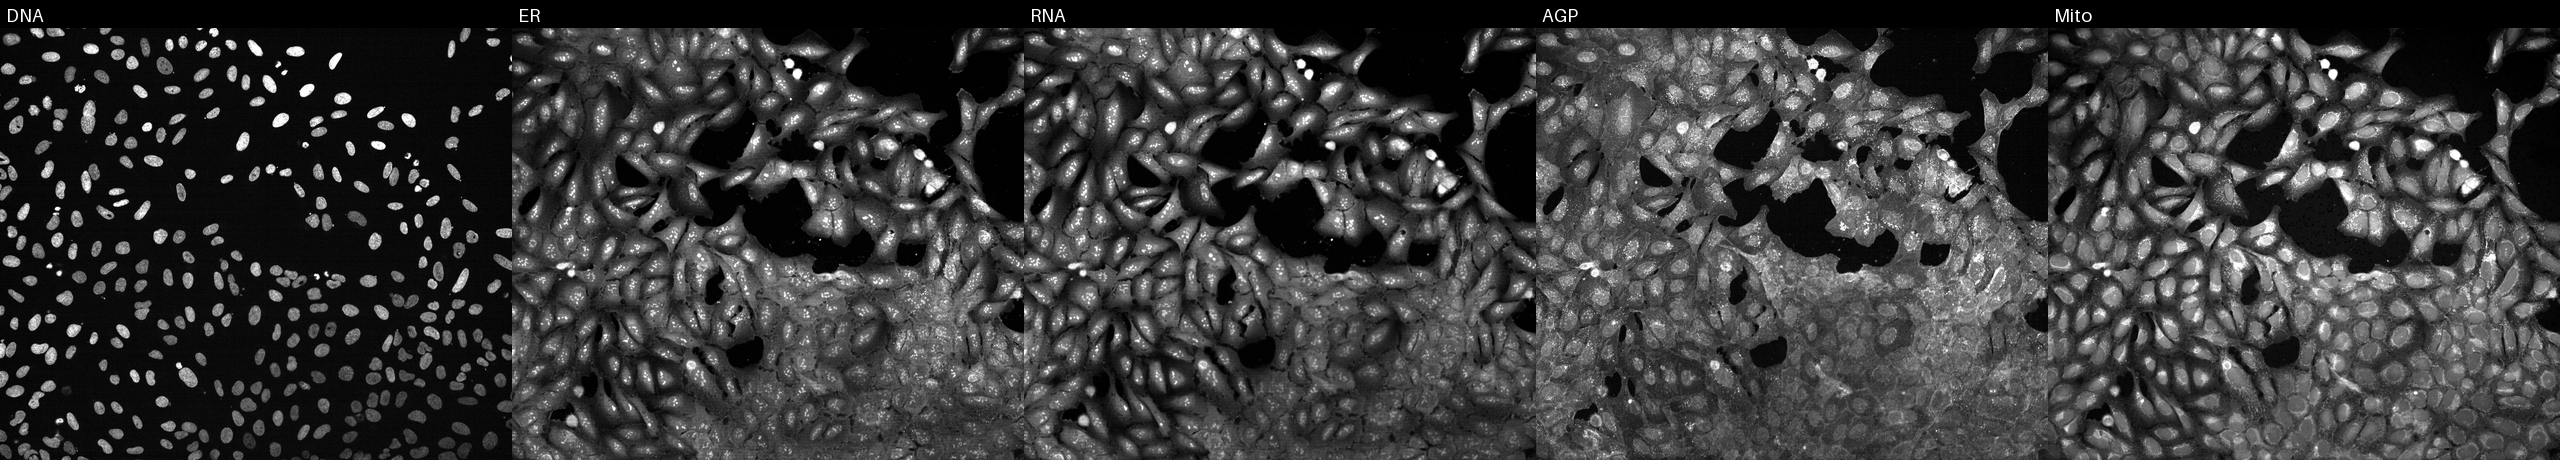
Five-channel Cell Painting image of U2OS cells following CRISPR knockout of RABGGTB (JUMP id JCP2022_805793). From left to right: DNA (nuclei); ER (endoplasmic reticulum); RNA (nucleoli and cytoplasmic RNA); AGP (actin cytoskeleton, Golgi, and plasma membrane); Mito (mitochondria).